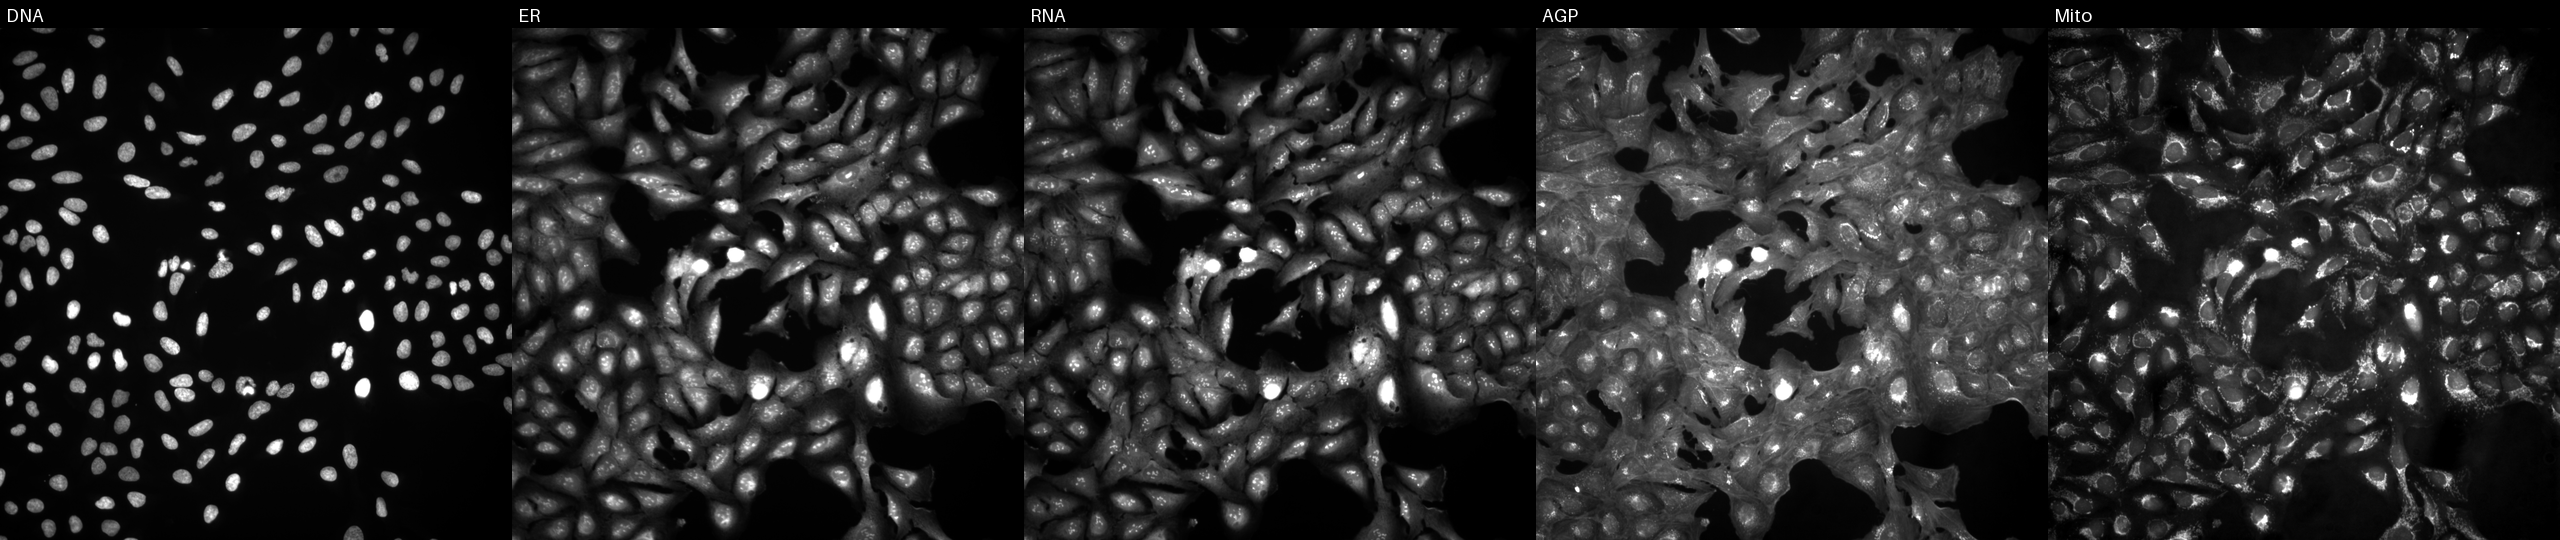
High-content fluorescence microscopy (Cell Painting). Cell line: U2OS. Perturbation: in an empty control well (no perturbation). From left to right: DNA, ER, RNA, AGP, and Mito. Source 4, plate BR00123946, well F03.